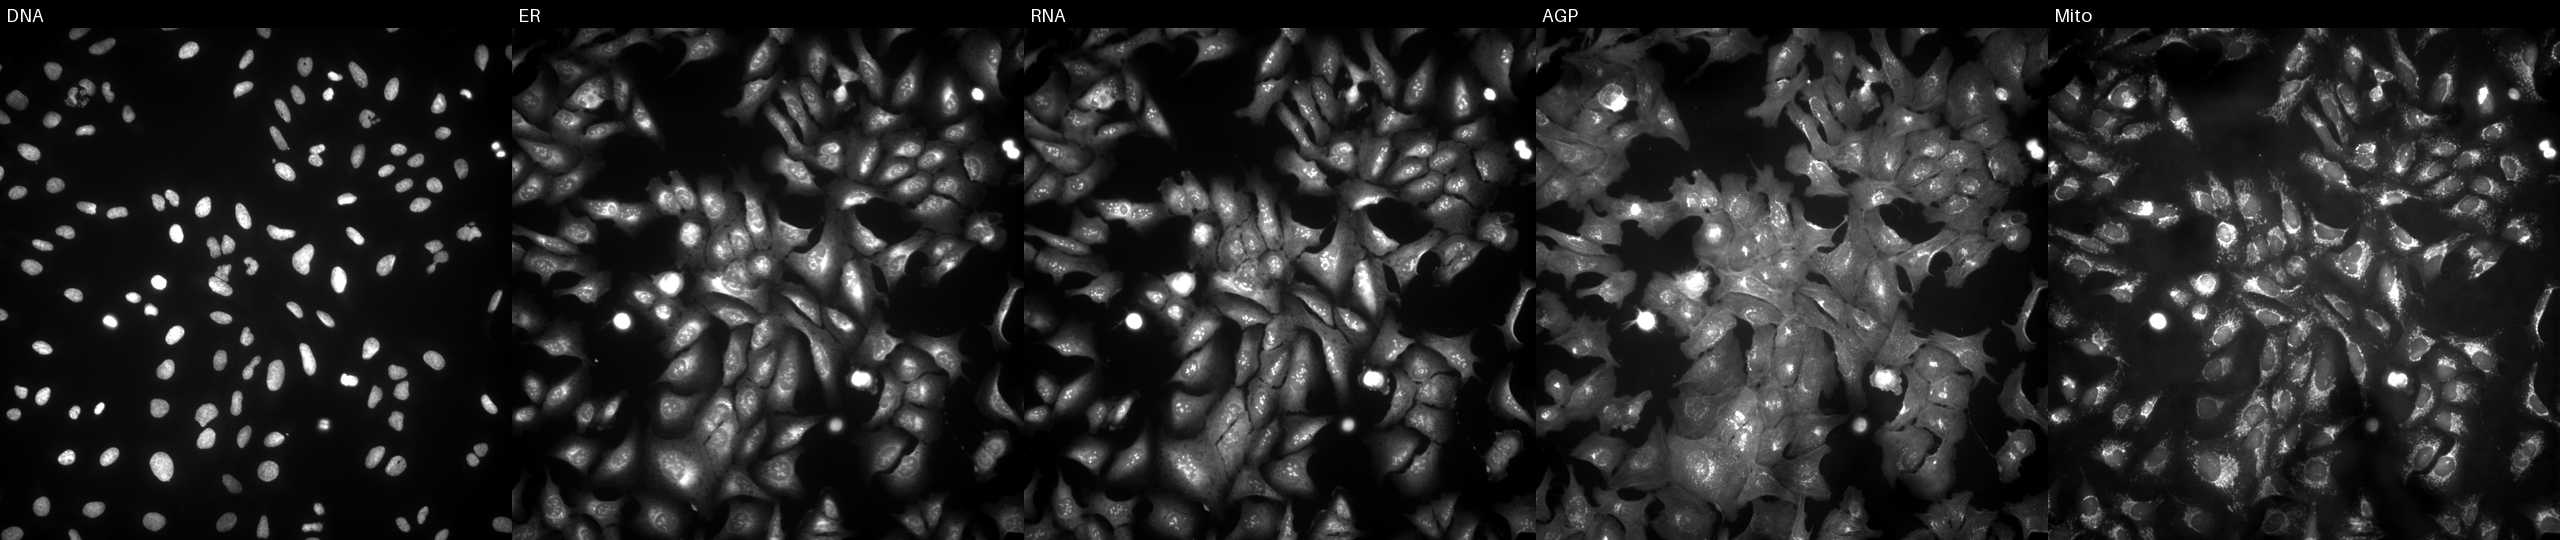
This image strip shows the five Cell Painting channels for a single field of U2OS cells with U2AF2 overexpressed (ORF) (JUMP id JCP2022_907290). From left to right: Hoechst 33342, concanavalin A, SYTO 14, phalloidin and WGA, MitoTracker.